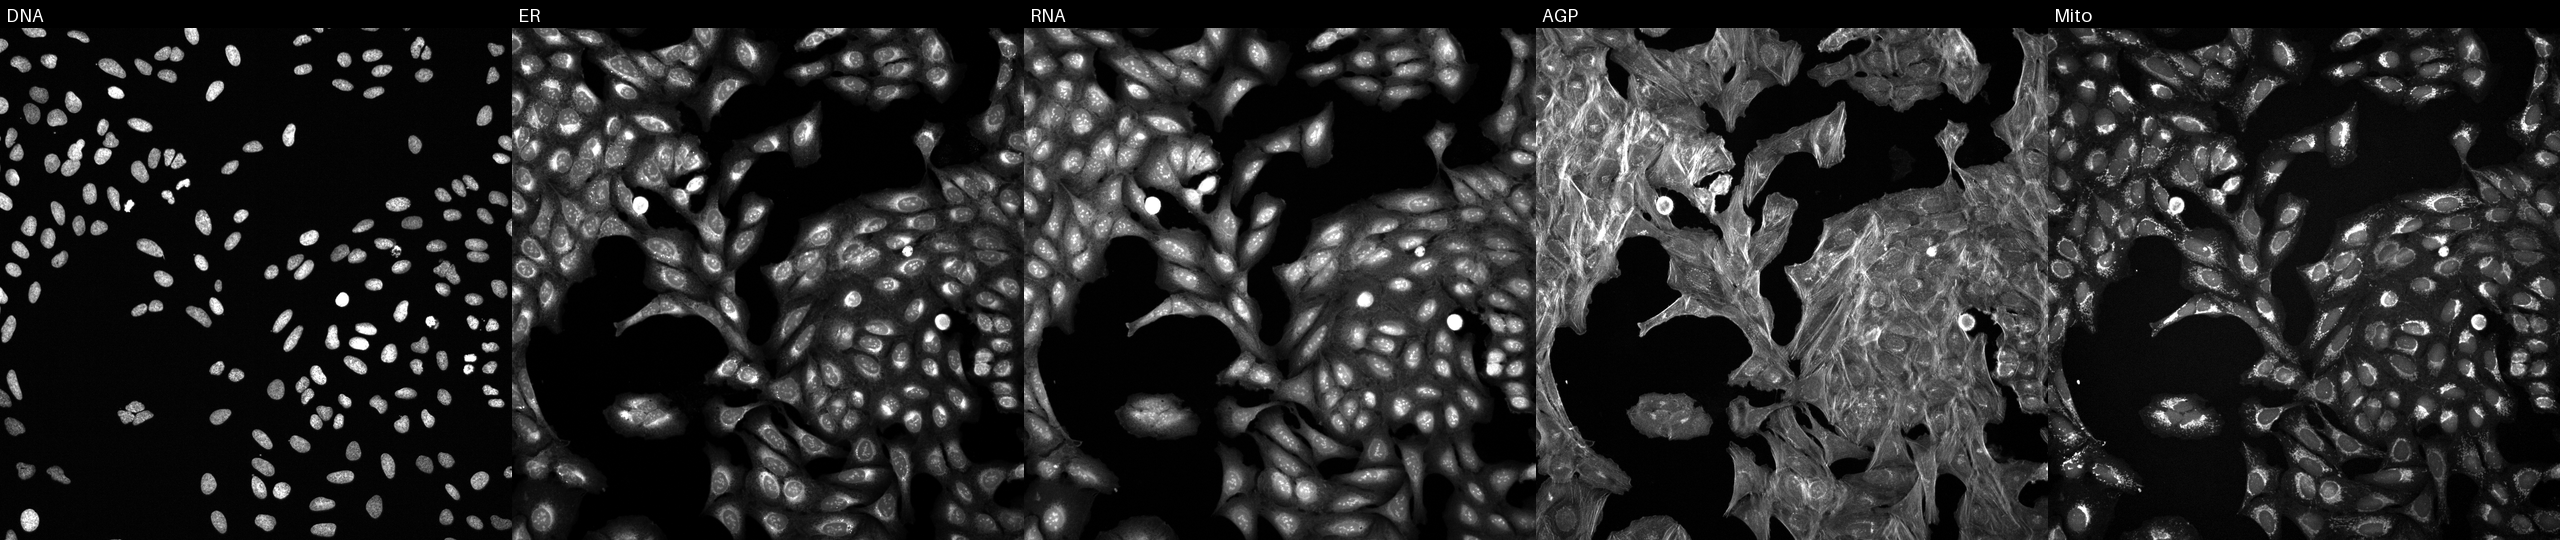
Panels show, left to right, DNA (nuclei); ER (endoplasmic reticulum); RNA (nucleoli and cytoplasmic RNA); AGP (actin cytoskeleton, Golgi, and plasma membrane); Mito (mitochondria). U2OS osteosarcoma cells exposed to DMSO alone as a negative control. Cell Painting assay, JUMP-CP dataset.